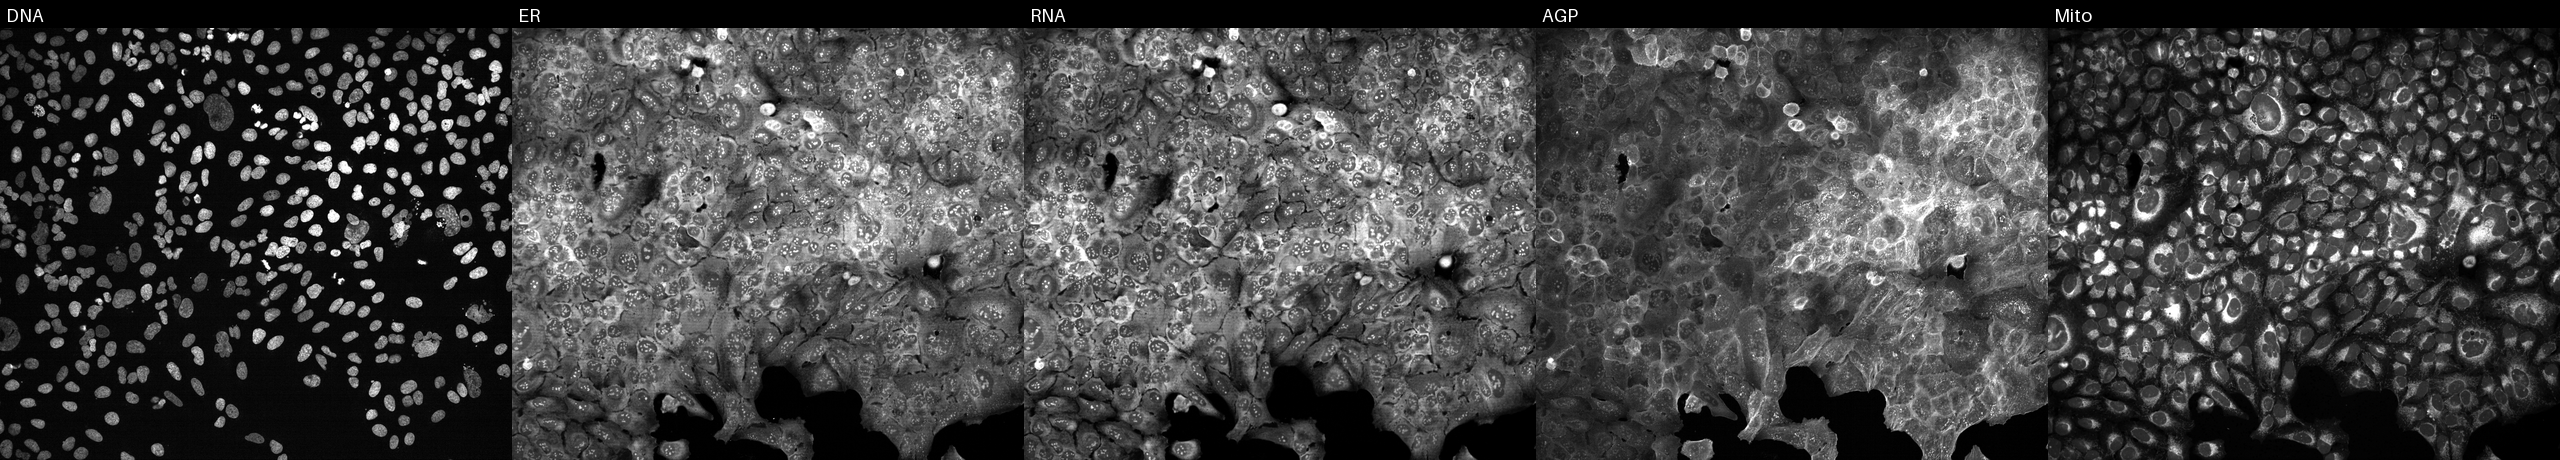
JUMP Cell Painting — CRISPR plate. U2OS cells with GTF2A1L knocked out by CRISPR. The five panels, left to right, show DNA (nuclei); ER (endoplasmic reticulum); RNA (nucleoli and cytoplasmic RNA); AGP (actin cytoskeleton, Golgi, and plasma membrane); Mito (mitochondria).